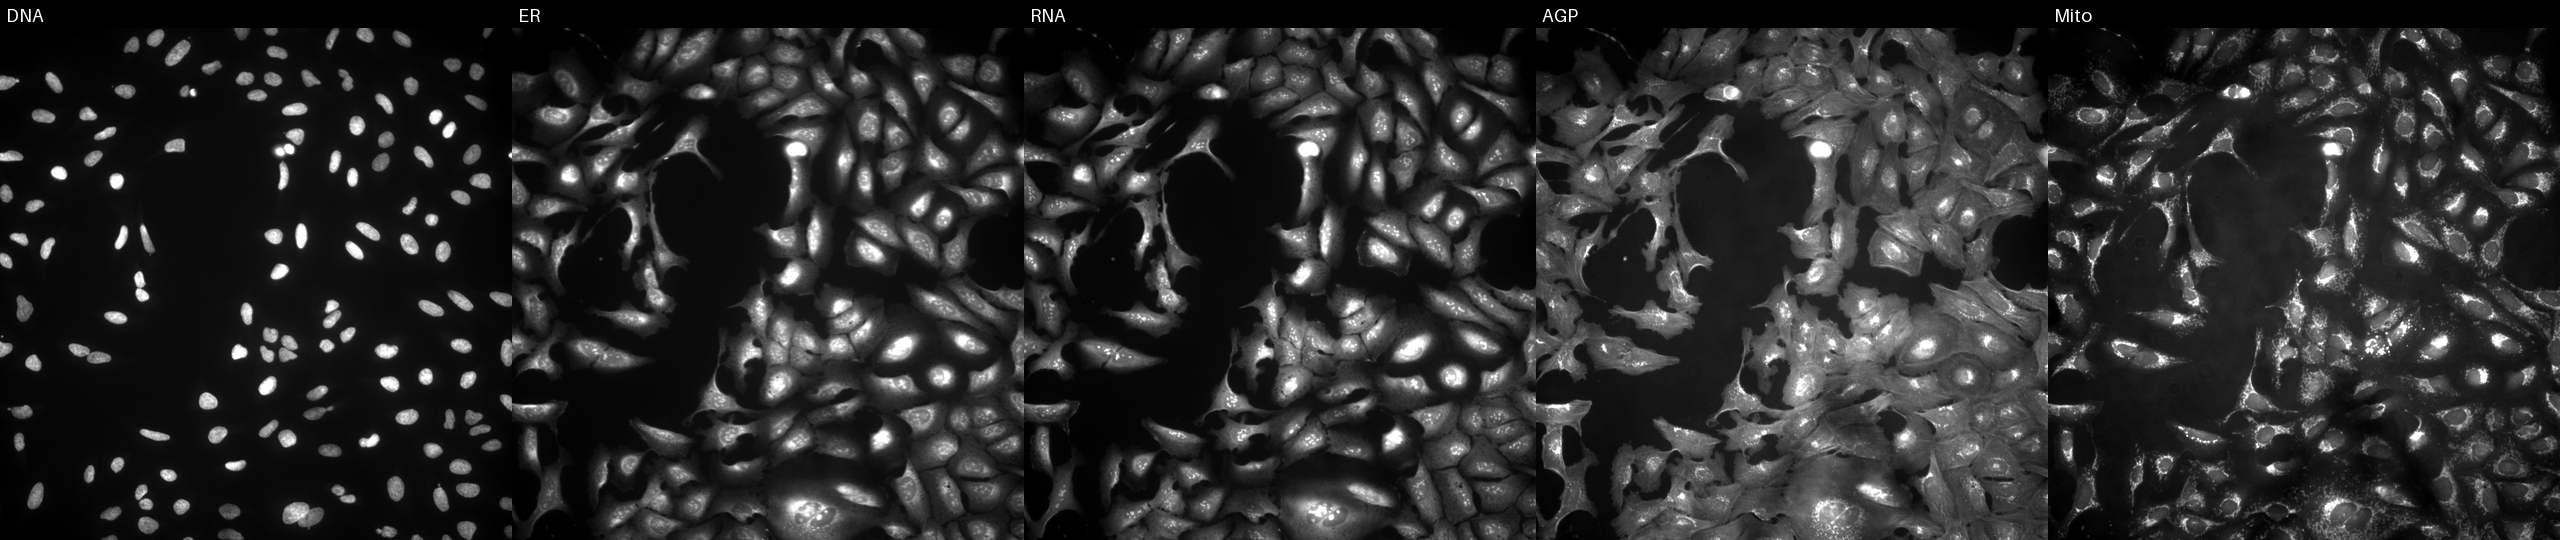
JUMP Cell Painting — ORF plate. U2OS cells transduced with an ORF construct for CHST12. The five panels, left to right, show Hoechst 33342, concanavalin A, SYTO 14, phalloidin and WGA, MitoTracker. Source 4, plate BR00123506, well F08.